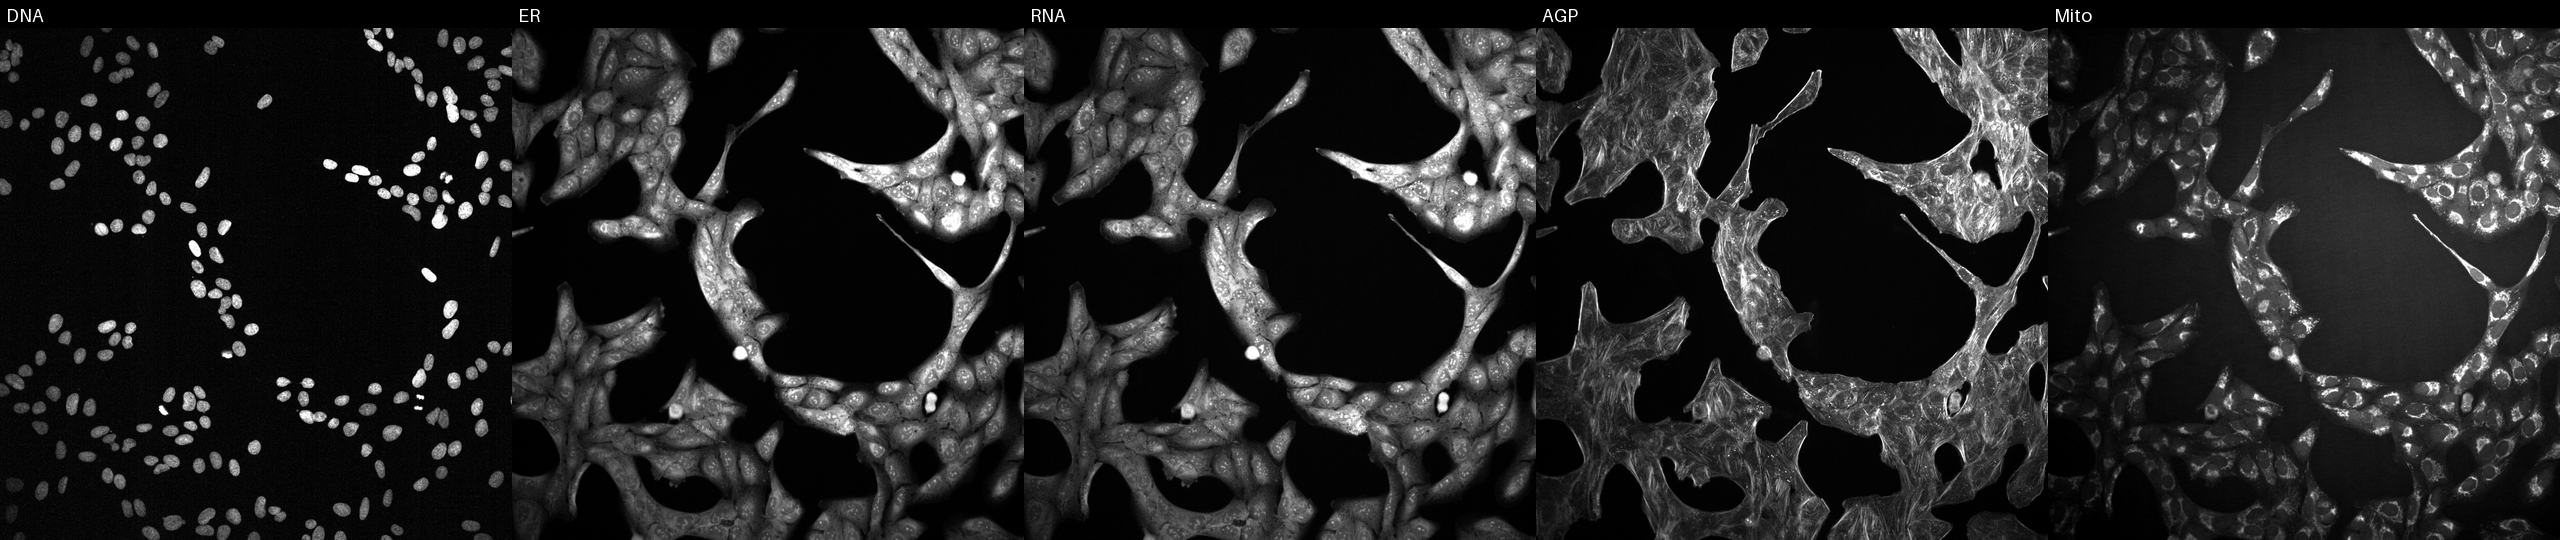
Five-channel Cell Painting image of U2OS cells exposed to a small-molecule compound (InChIKey KUUJEXLRLIPQQJ-UHFFFAOYSA-N) (JUMP id JCP2022_047143). Panels show, left to right, DNA, ER, RNA, AGP, and Mito.